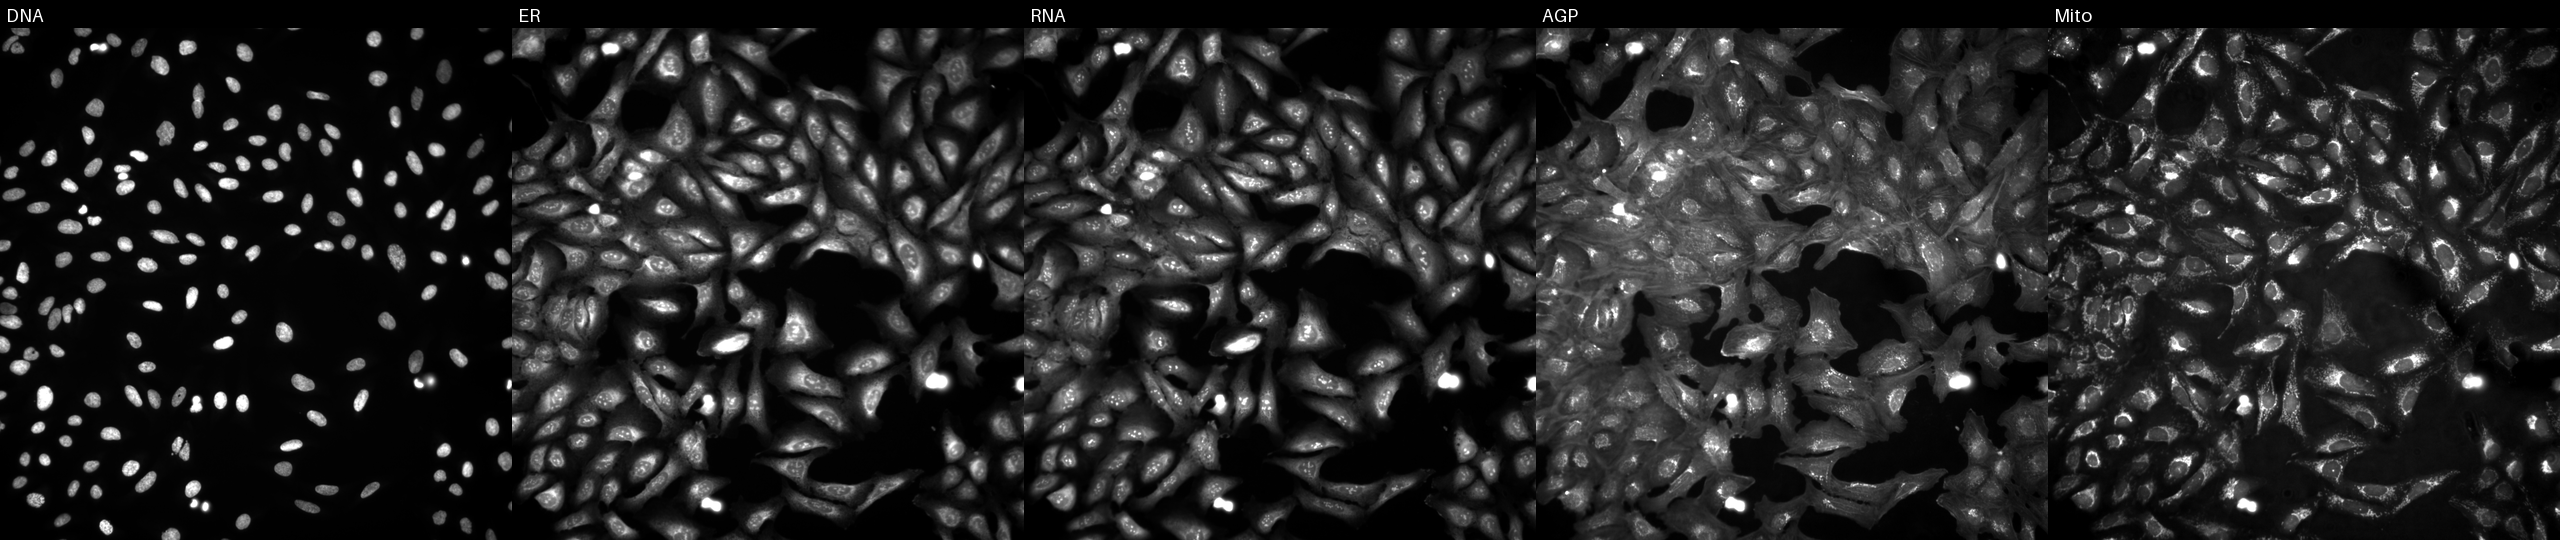
High-content fluorescence microscopy (Cell Painting). Cell line: U2OS. Perturbation: untreated (empty-well control). The five panels, left to right, show DNA, ER, RNA, AGP, and Mito. Source 4, plate BR00124793, well C21.